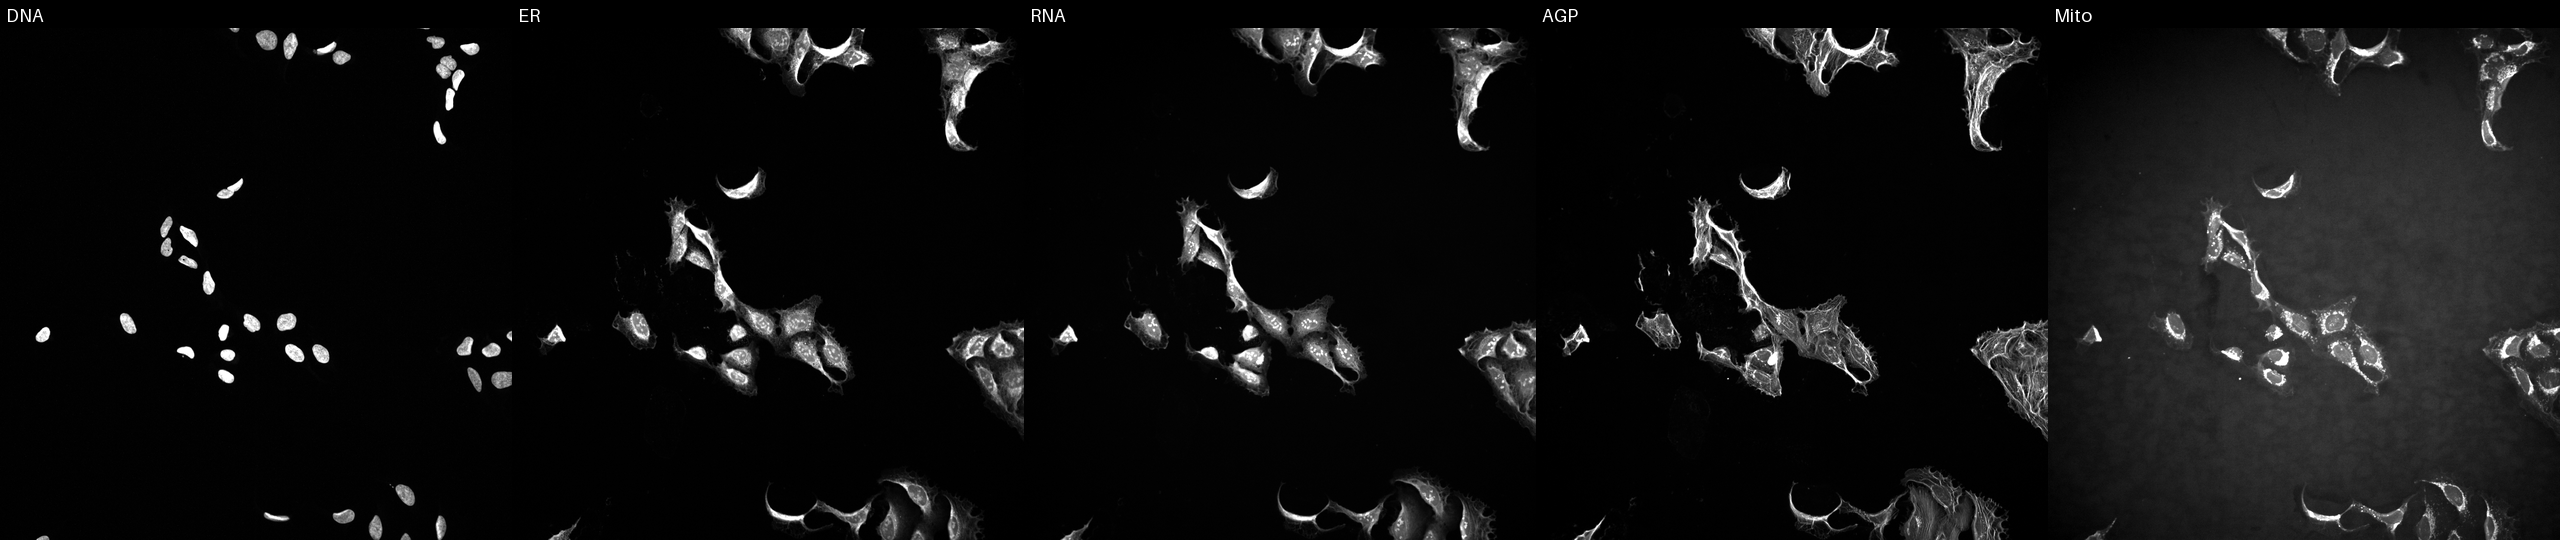
JUMP Cell Painting — TARGET2 plate. U2OS cells exposed to a small-molecule compound (JUMP id JCP2022_022191). From left to right: DNA (nuclei); ER (endoplasmic reticulum); RNA (nucleoli and cytoplasmic RNA); AGP (actin cytoskeleton, Golgi, and plasma membrane); Mito (mitochondria). Source 10, plate Dest210726-160150, well O04.